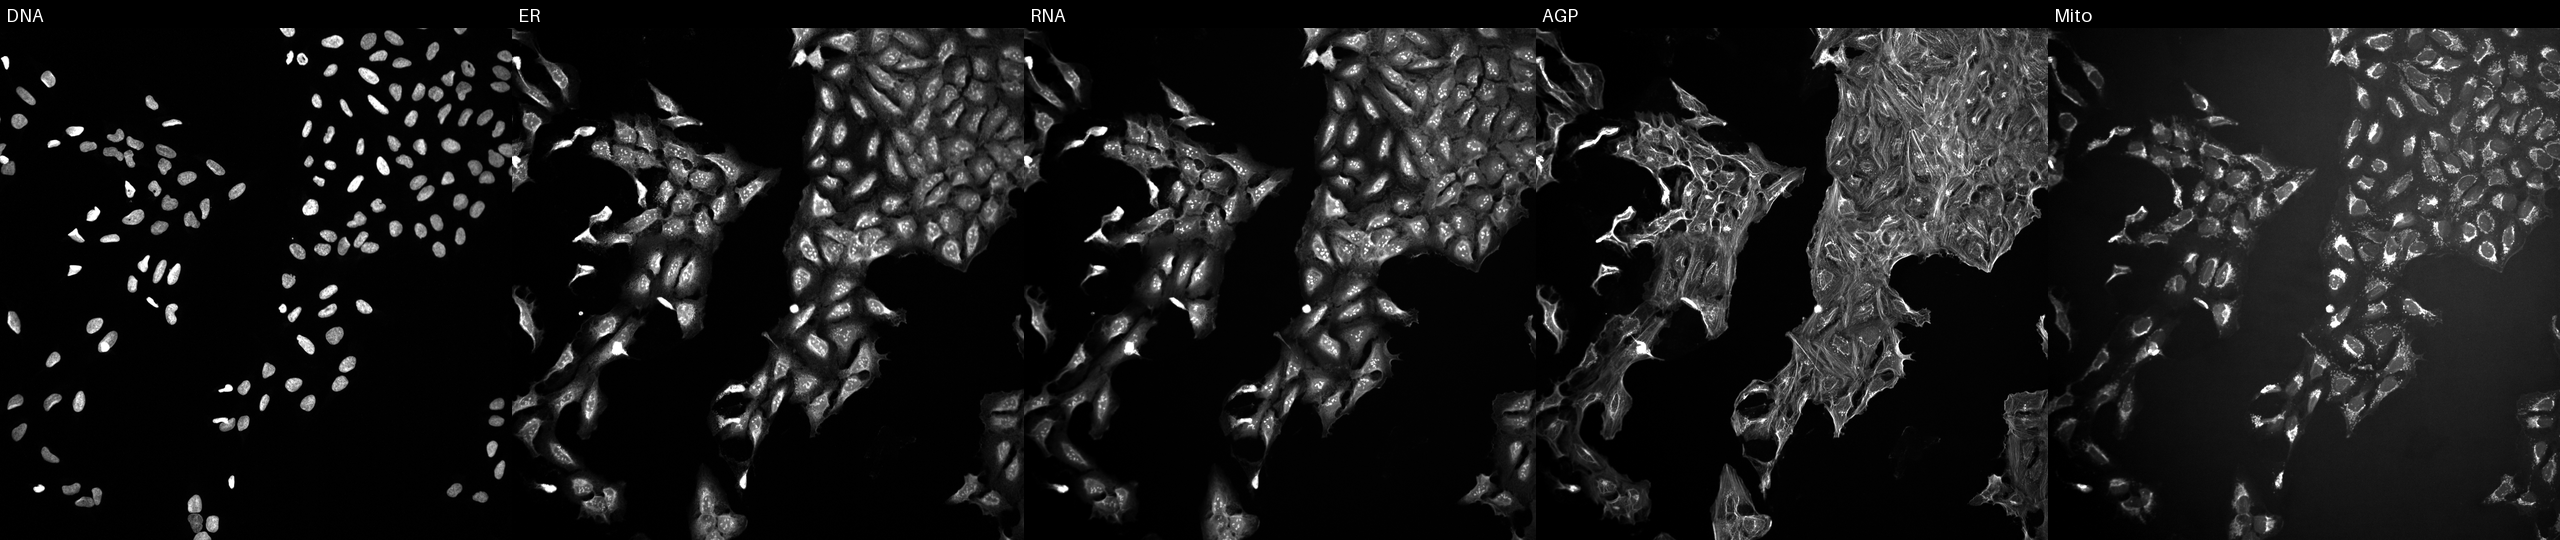
From left to right: DNA (nuclei); ER (endoplasmic reticulum); RNA (nucleoli and cytoplasmic RNA); AGP (actin cytoskeleton, Golgi, and plasma membrane); Mito (mitochondria). U2OS osteosarcoma cells treated with a small-molecule compound [SMILES: CN(C)CCC=C1c2ccccc2COc2ccc(CC(=O)O)cc21] (JUMP id JCP2022_038675). Cell Painting assay, JUMP-CP dataset. Source 10, plate Dest210726-160150, well I22.